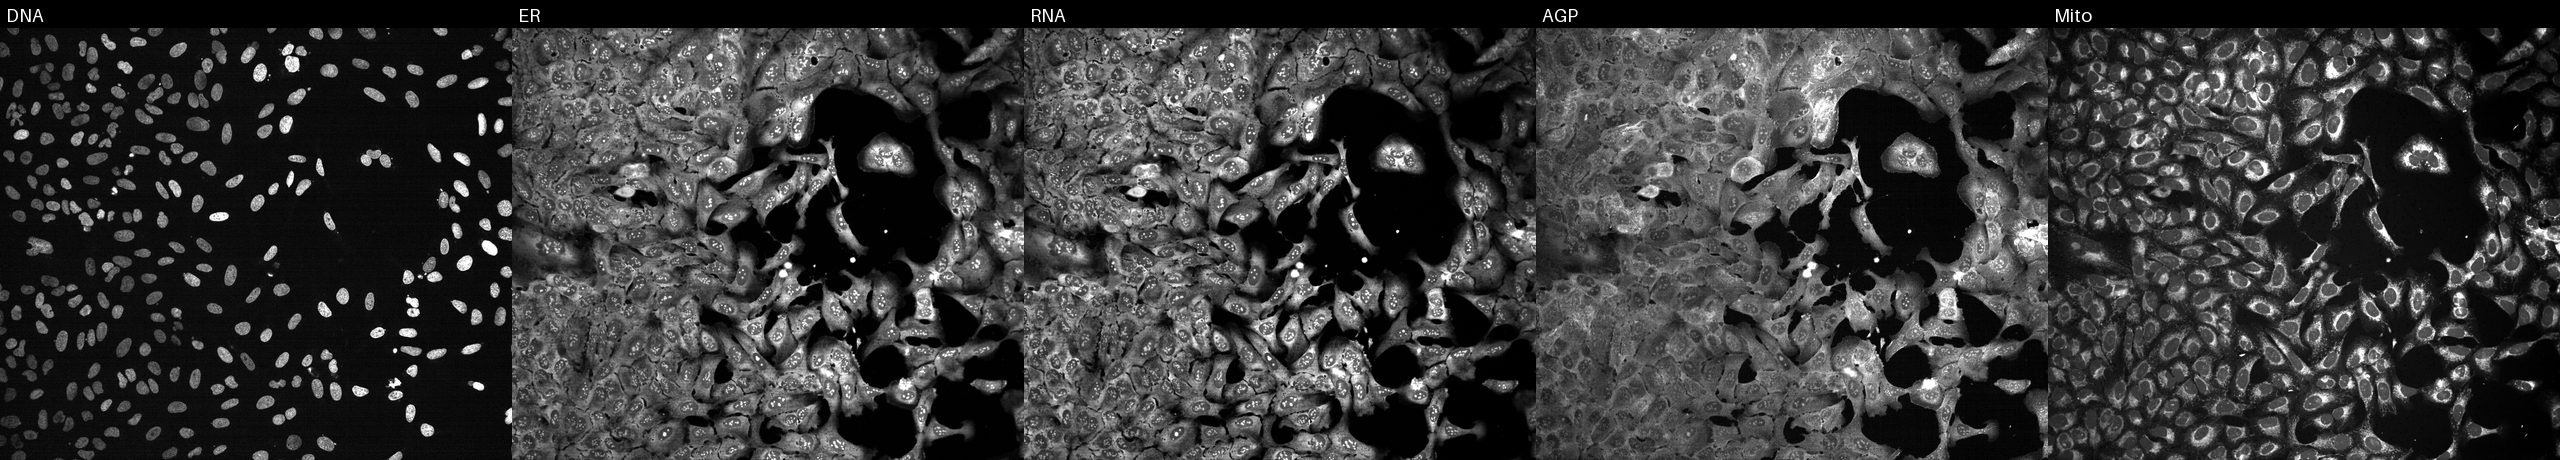
This image strip shows the five Cell Painting channels for a single field of U2OS cells CRISPR-edited to disrupt PCBP1. Channels (left→right): DNA, ER, RNA, AGP, and Mito.